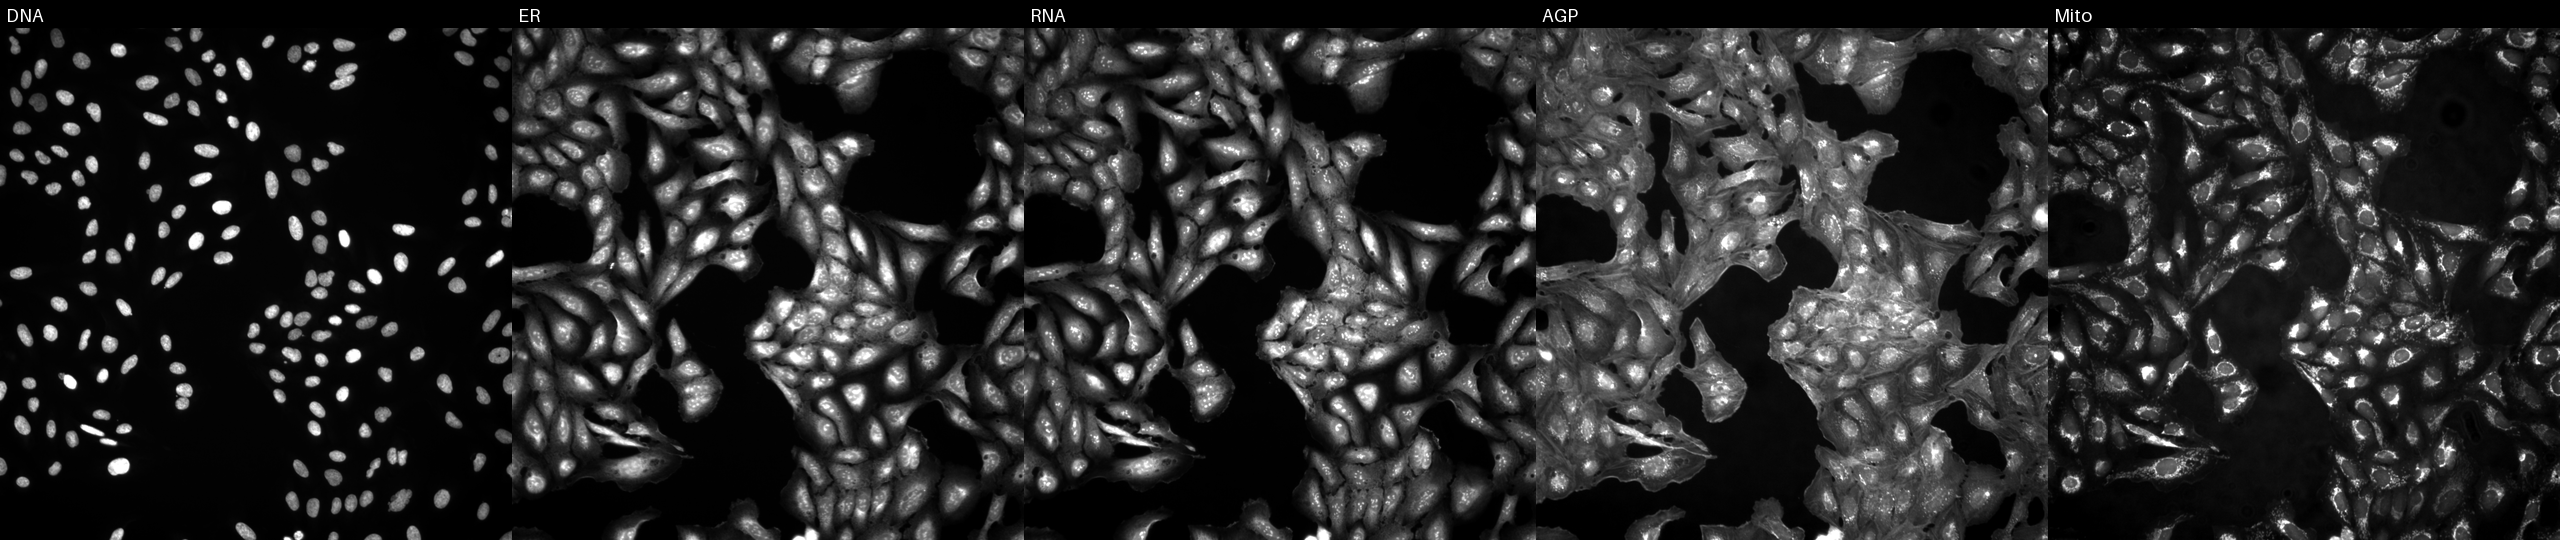
This image strip shows the five Cell Painting channels for a single field of U2OS cells in an empty control well (no perturbation) (JUMP id JCP2022_999999). Panels show, left to right, DNA (nuclei); ER (endoplasmic reticulum); RNA (nucleoli and cytoplasmic RNA); AGP (actin cytoskeleton, Golgi, and plasma membrane); Mito (mitochondria). Source 4, plate BR00124793, well O06.